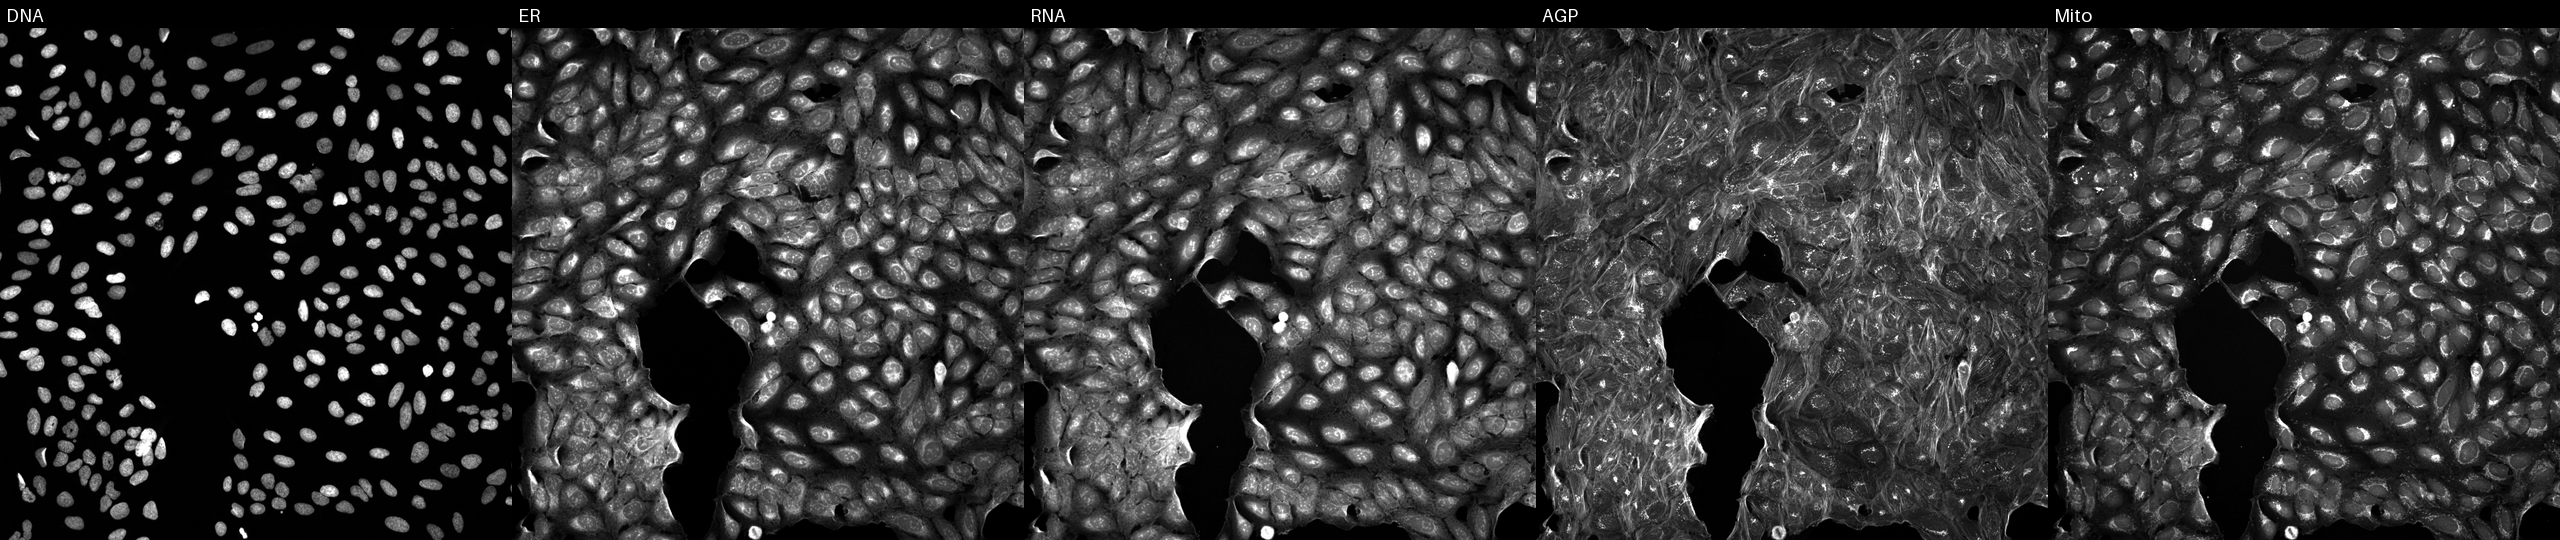
U2OS cells, Cell Painting assay, perturbed with a small-molecule compound [SMILES: NC(=O)CCC(N)C(=O)O]. From left to right: Hoechst 33342, concanavalin A, SYTO 14, phalloidin and WGA, MitoTracker. Each panel is percentile-stretched 16-bit fluorescence.